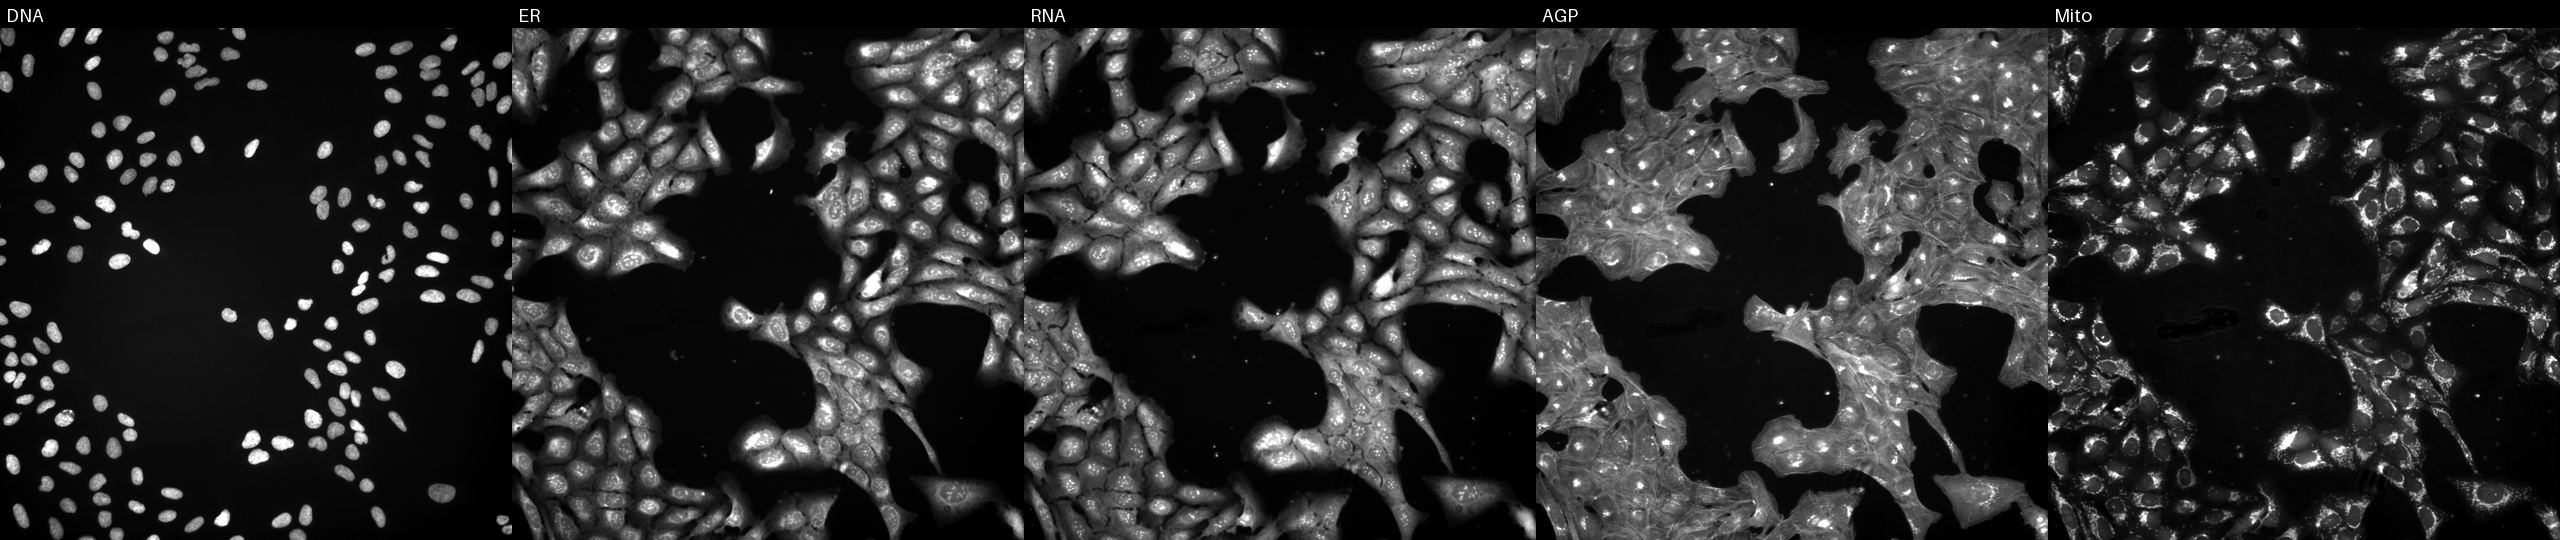
Panels show, left to right, DNA, ER, RNA, AGP, and Mito. U2OS osteosarcoma cells perturbed with a small-molecule compound (InChIKey QLONHPGZNDYKPF-UHFFFAOYSA-N) [SMILES: COCCn1c(=N)c(C(=O)NCc2ccco2)cc2c(=O)n3ccccc3nc21] (JUMP id JCP2022_074252). Cell Painting assay, JUMP-CP dataset.